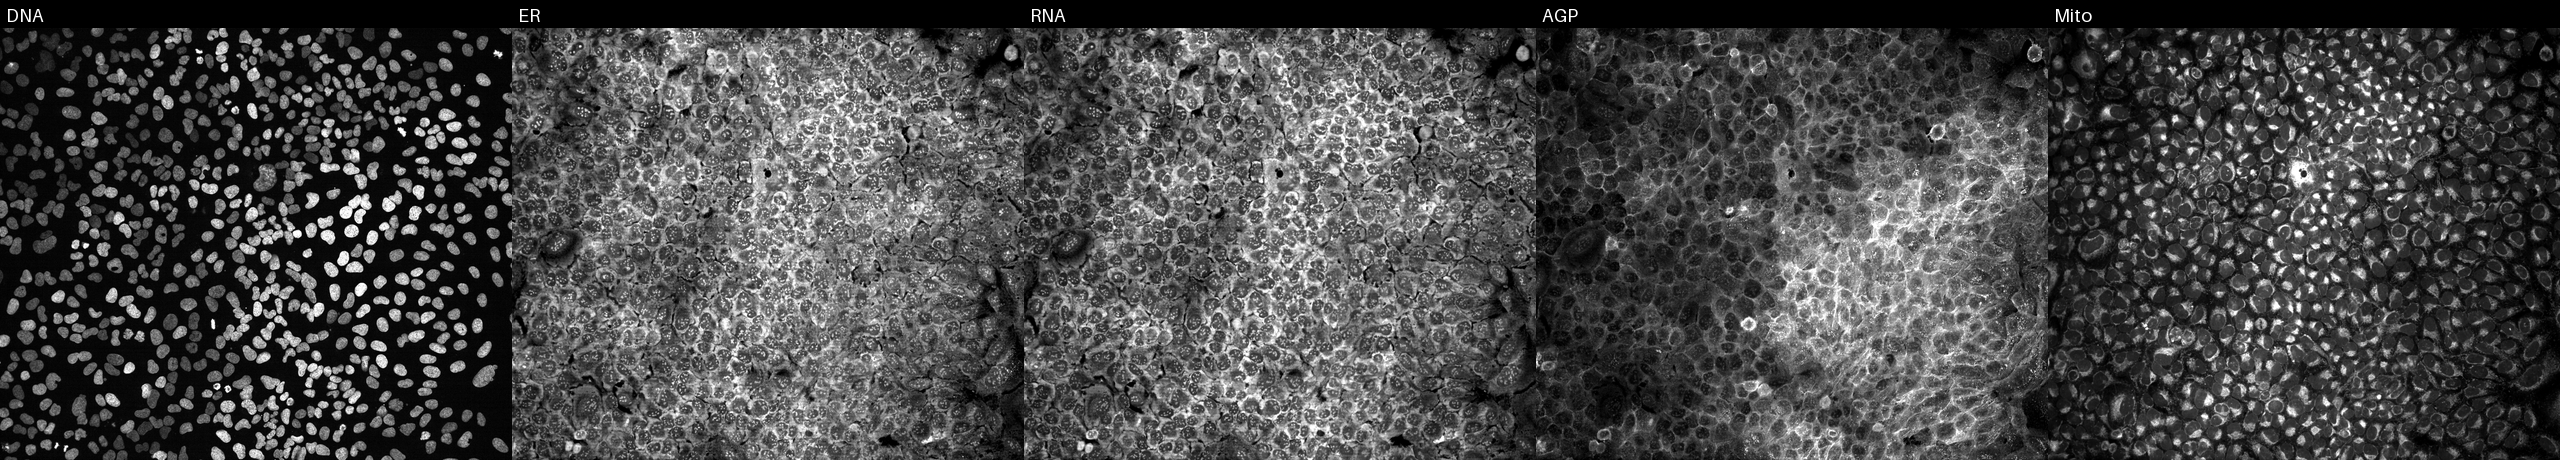
Channels (left→right): DNA (nuclei); ER (endoplasmic reticulum); RNA (nucleoli and cytoplasmic RNA); AGP (actin cytoskeleton, Golgi, and plasma membrane); Mito (mitochondria). U2OS osteosarcoma cells exposed to DMSO alone as a negative control. Cell Painting assay, JUMP-CP dataset. Source 13, plate CP-CC9-R6-19, well E23.